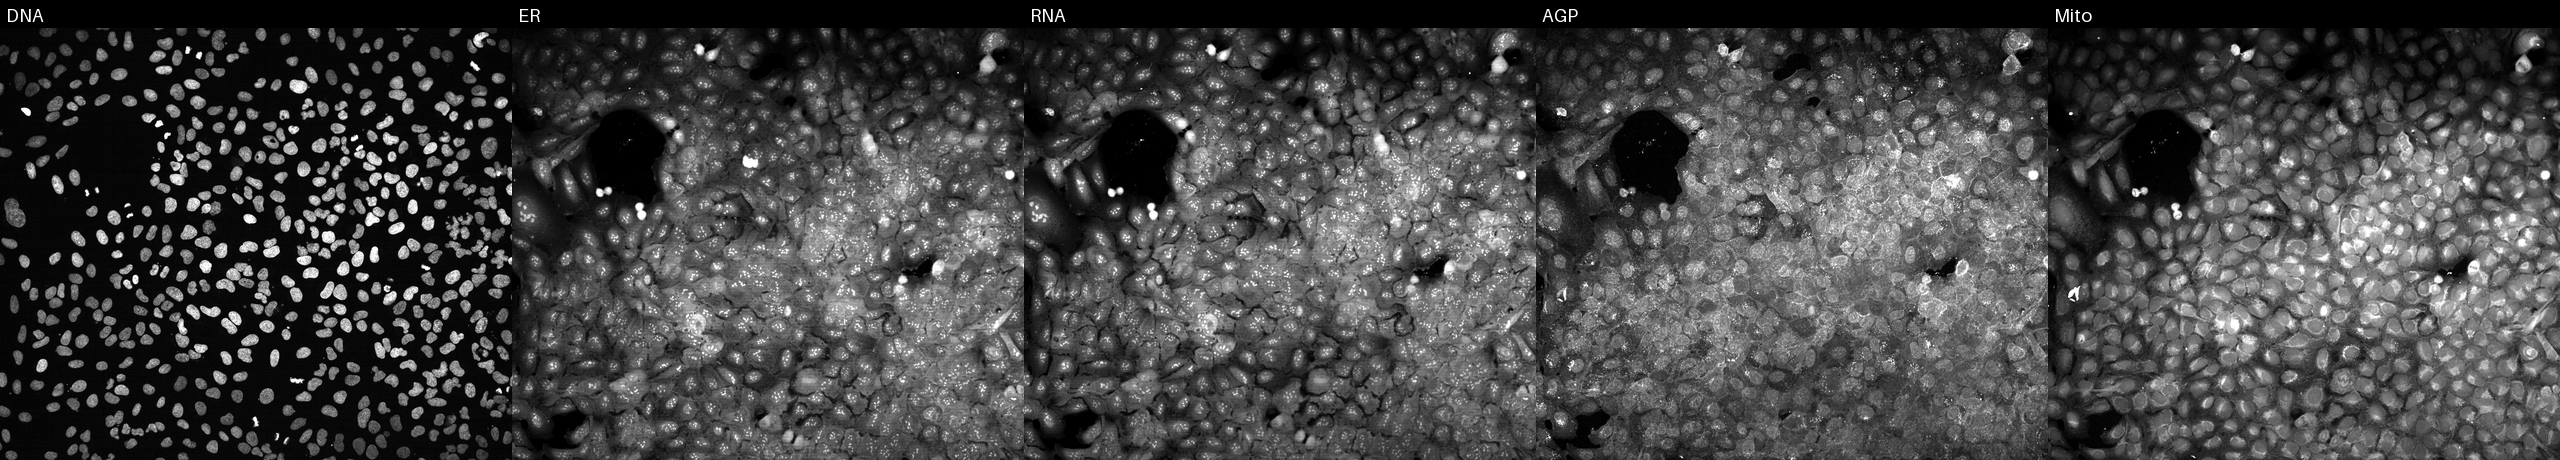
High-content fluorescence microscopy (Cell Painting). Cell line: U2OS. Perturbation: following CRISPR knockout of GNAZ. From left to right: DNA (nuclei); ER (endoplasmic reticulum); RNA (nucleoli and cytoplasmic RNA); AGP (actin cytoskeleton, Golgi, and plasma membrane); Mito (mitochondria).